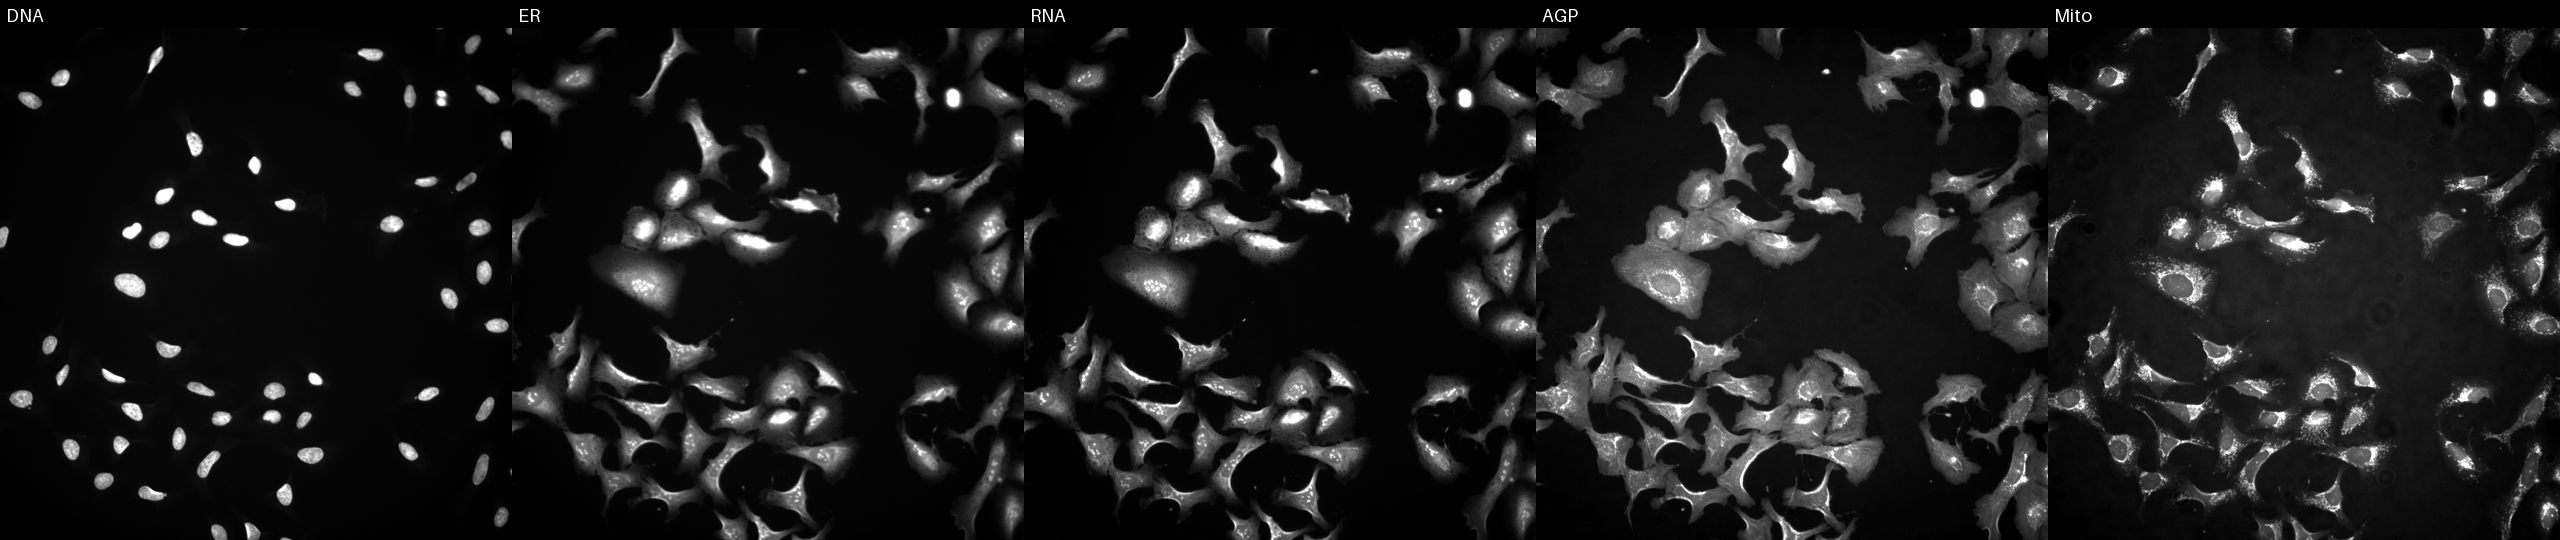
U2OS cells, Cell Painting assay, transduced with an ORF construct for TADA3. Channels (left→right): DNA (nuclei); ER (endoplasmic reticulum); RNA (nucleoli and cytoplasmic RNA); AGP (actin cytoskeleton, Golgi, and plasma membrane); Mito (mitochondria). Each panel is percentile-stretched 16-bit fluorescence.